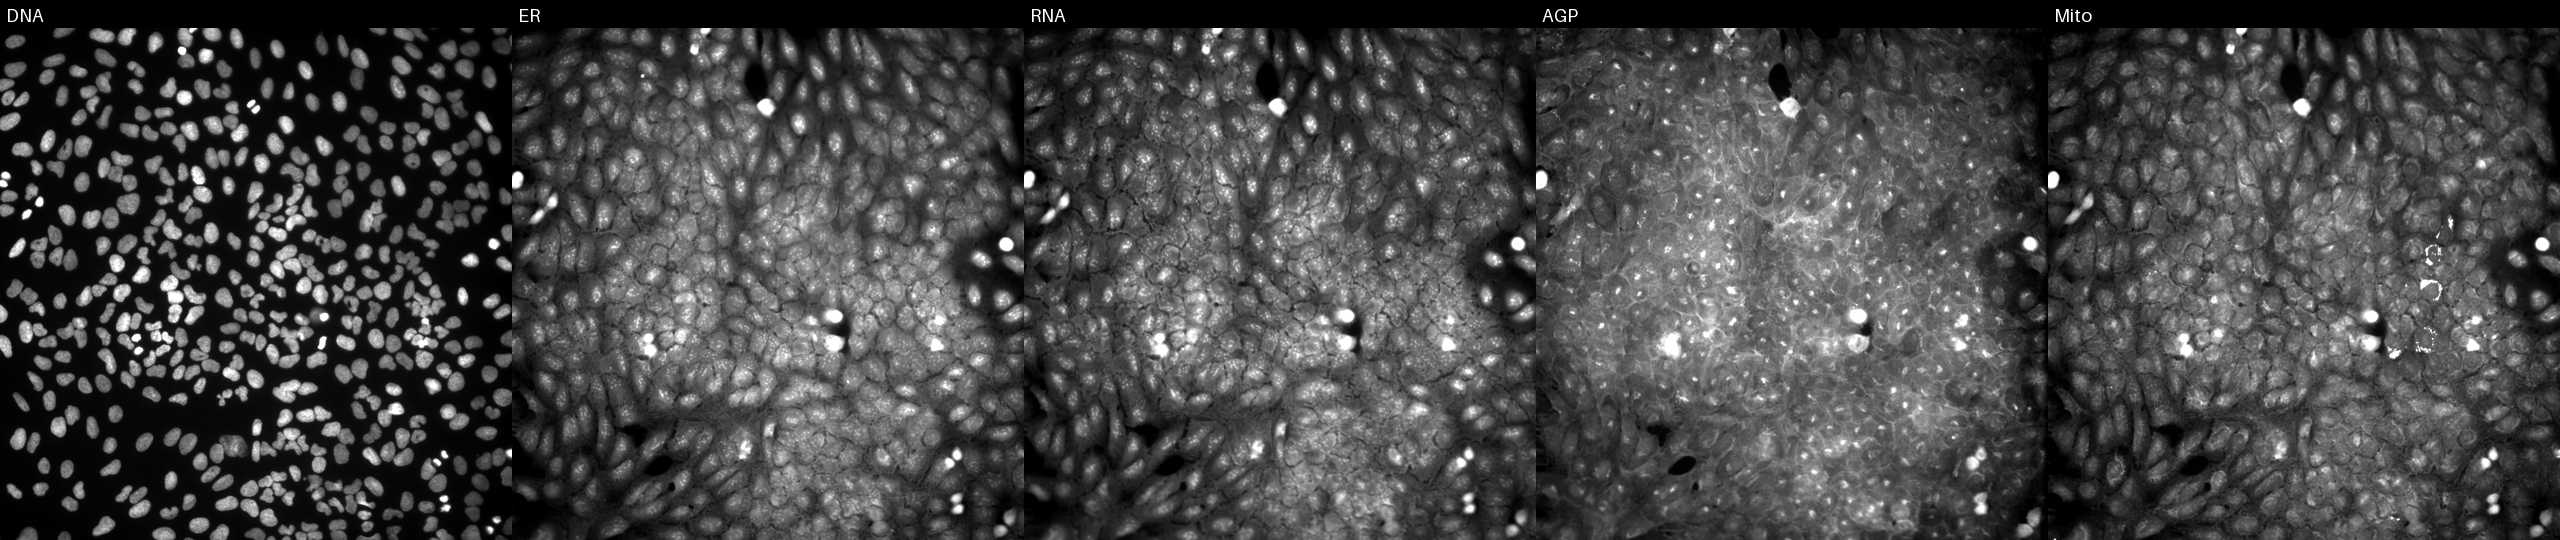
This image strip shows the five Cell Painting channels for a single field of U2OS cells treated with DMSO vehicle only (negative control). Channels (left→right): DNA (nuclei); ER (endoplasmic reticulum); RNA (nucleoli and cytoplasmic RNA); AGP (actin cytoskeleton, Golgi, and plasma membrane); Mito (mitochondria).